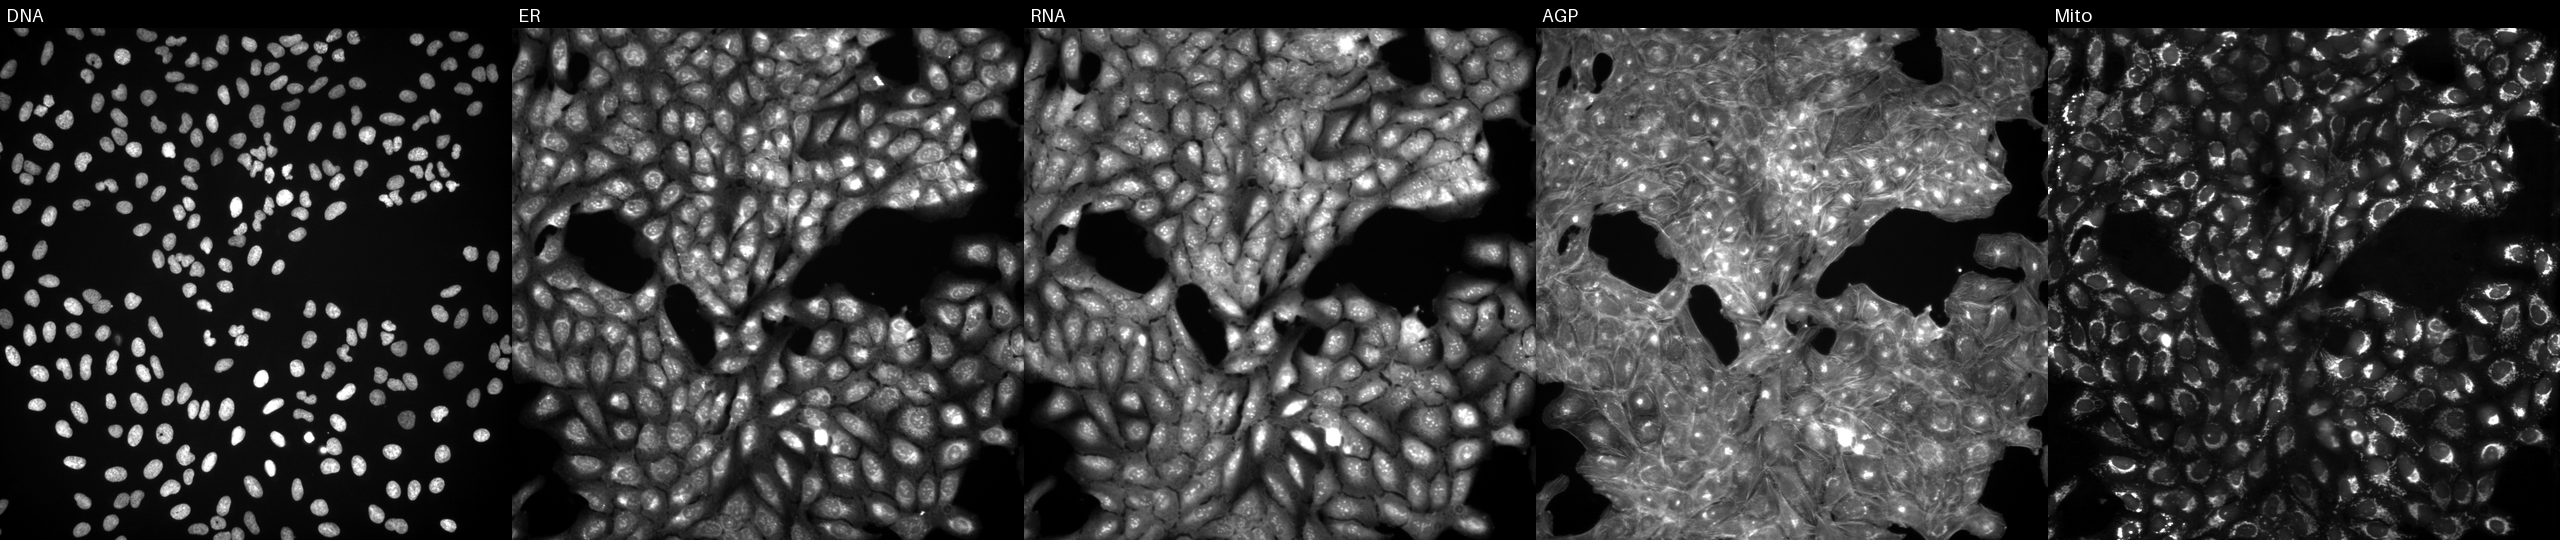
High-content fluorescence microscopy (Cell Painting). Cell line: U2OS. Perturbation: treated with DMSO vehicle only (negative control). Channels (left→right): DNA, ER, RNA, AGP, and Mito.